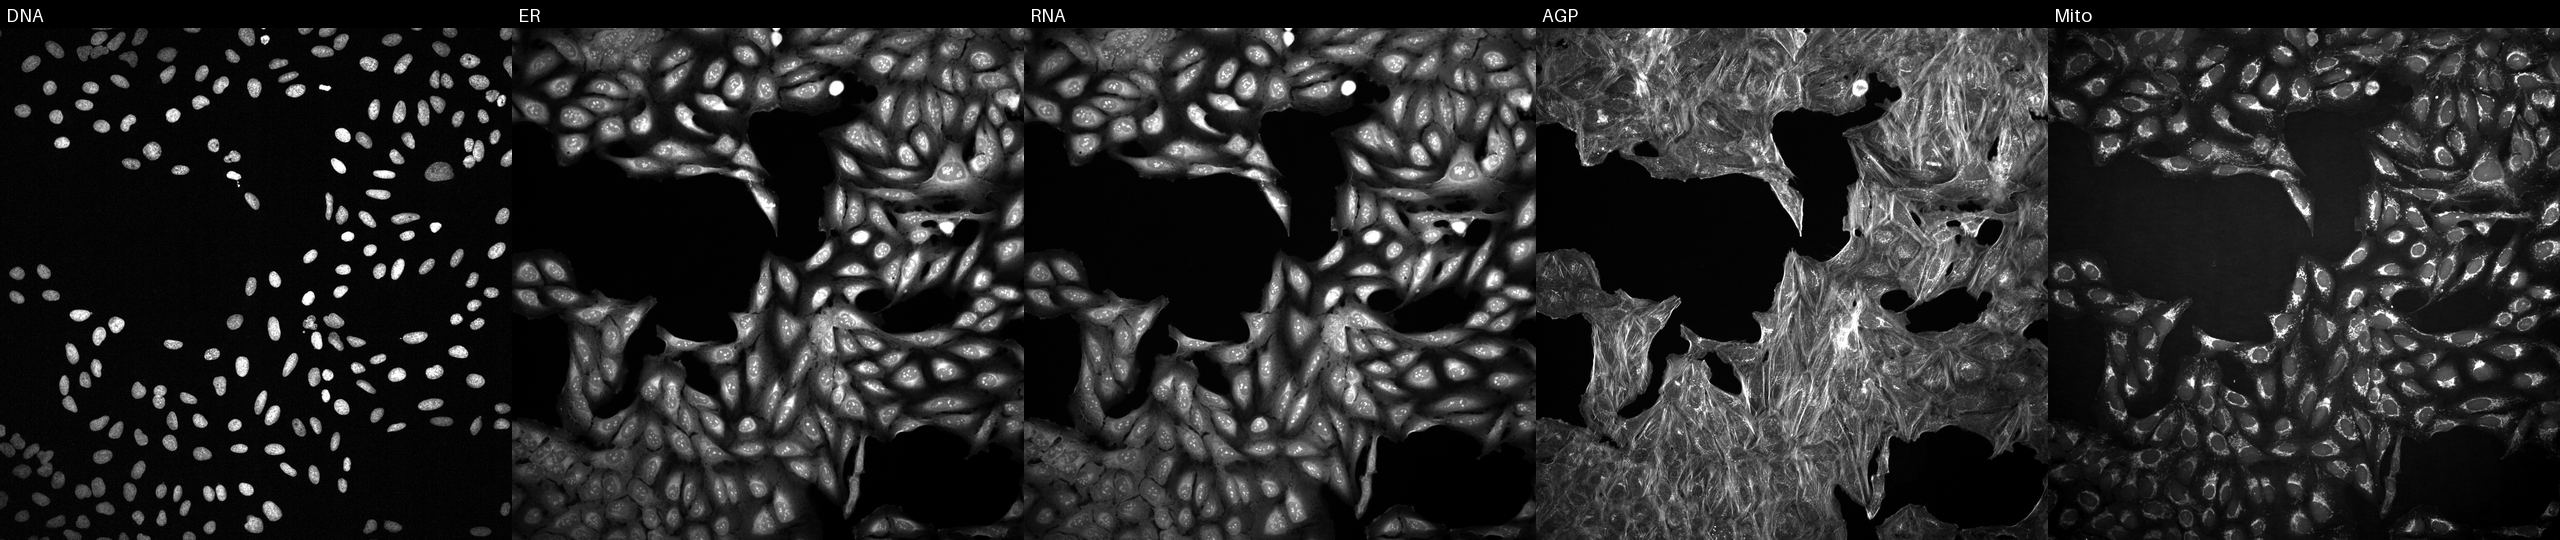
The five panels, left to right, show DNA (nuclei); ER (endoplasmic reticulum); RNA (nucleoli and cytoplasmic RNA); AGP (actin cytoskeleton, Golgi, and plasma membrane); Mito (mitochondria). U2OS osteosarcoma cells treated with a small-molecule compound (JUMP id JCP2022_000595). Cell Painting assay, JUMP-CP dataset.